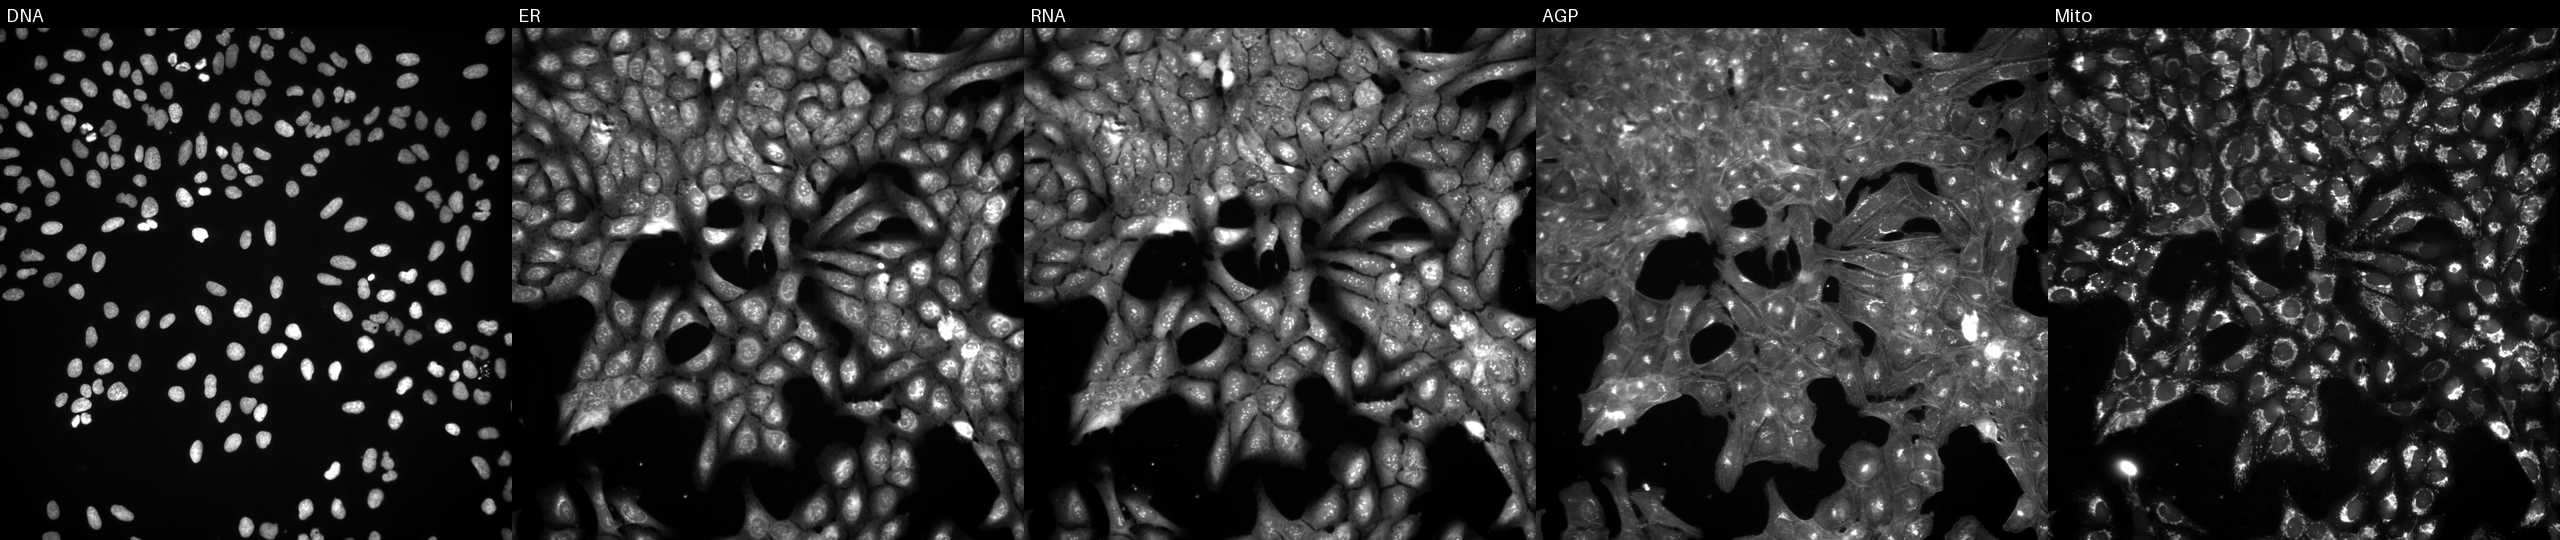
Channels (left→right): Hoechst 33342, concanavalin A, SYTO 14, phalloidin and WGA, MitoTracker. U2OS osteosarcoma cells treated with a small-molecule compound (InChIKey SIBQEDIQAPAOSH-UHFFFAOYSA-N). Cell Painting assay, JUMP-CP dataset.